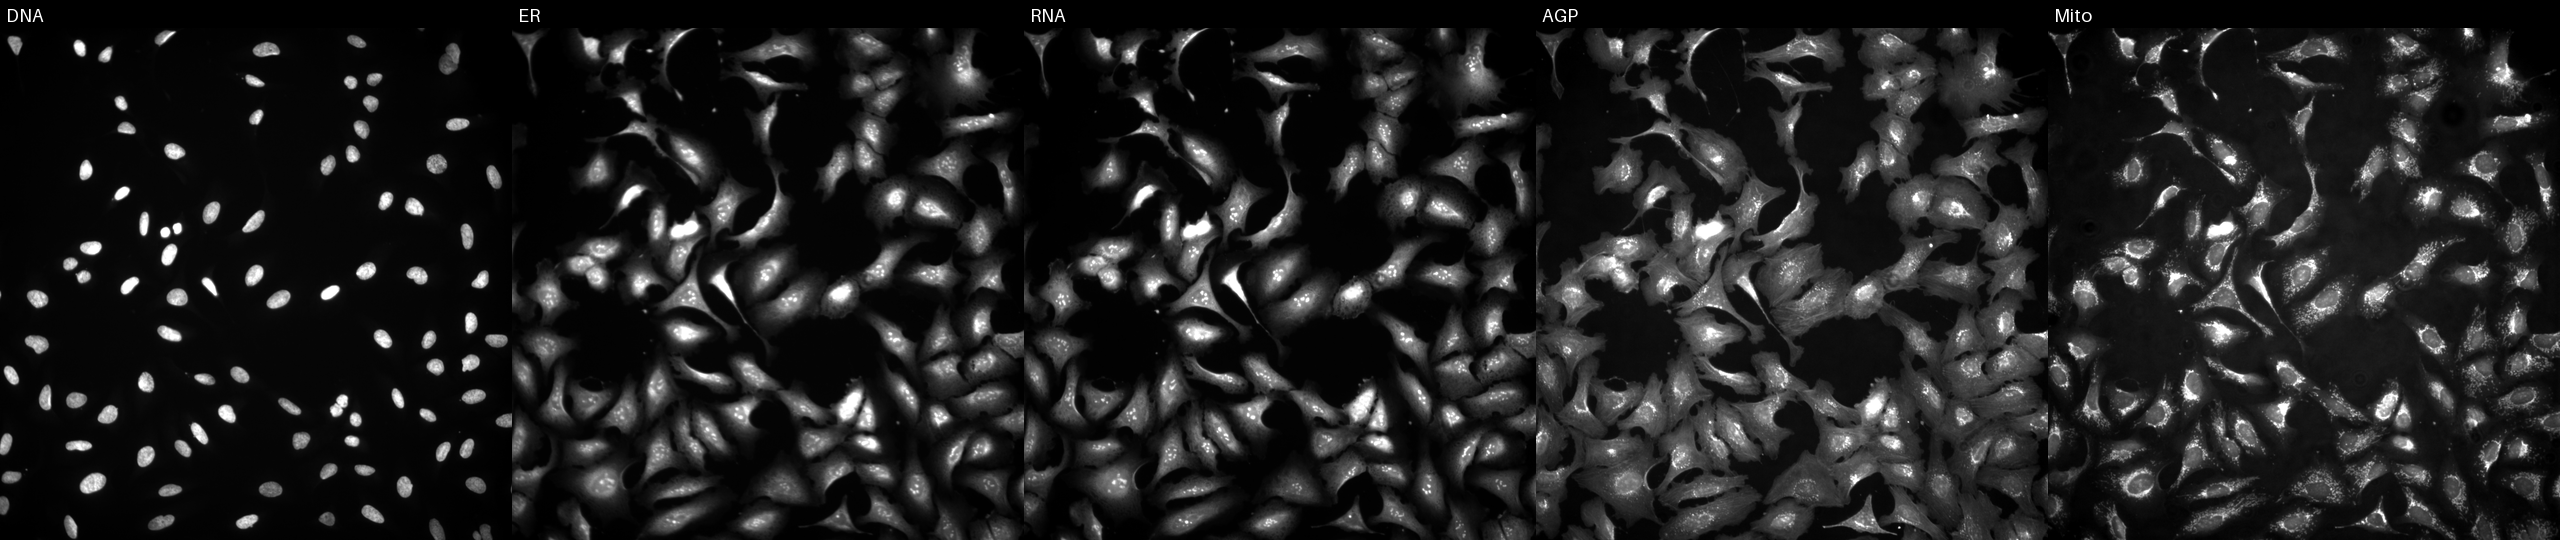
U2OS cells, Cell Painting assay, overexpressing SNX20 via ORF transduction (JUMP id JCP2022_908845). The five panels, left to right, show DNA, ER, RNA, AGP, and Mito. Each panel is percentile-stretched 16-bit fluorescence.